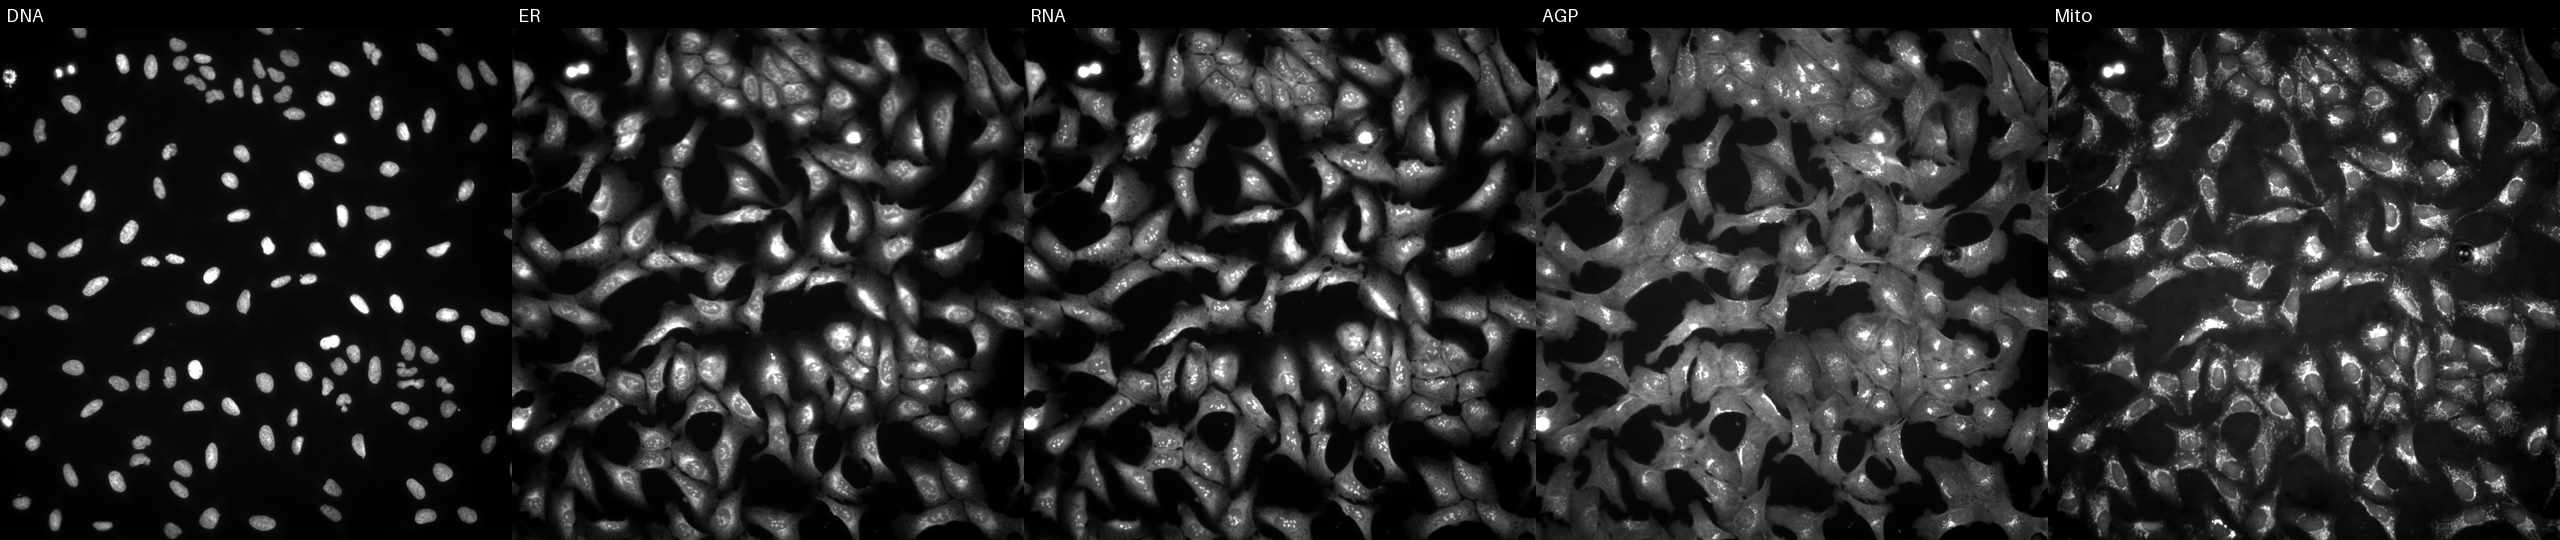
This image strip shows the five Cell Painting channels for a single field of U2OS cells with CXCL10 overexpressed (ORF) (JUMP id JCP2022_906041). Channels (left→right): Hoechst 33342, concanavalin A, SYTO 14, phalloidin and WGA, MitoTracker. Source 4, plate BR00123509, well B15.